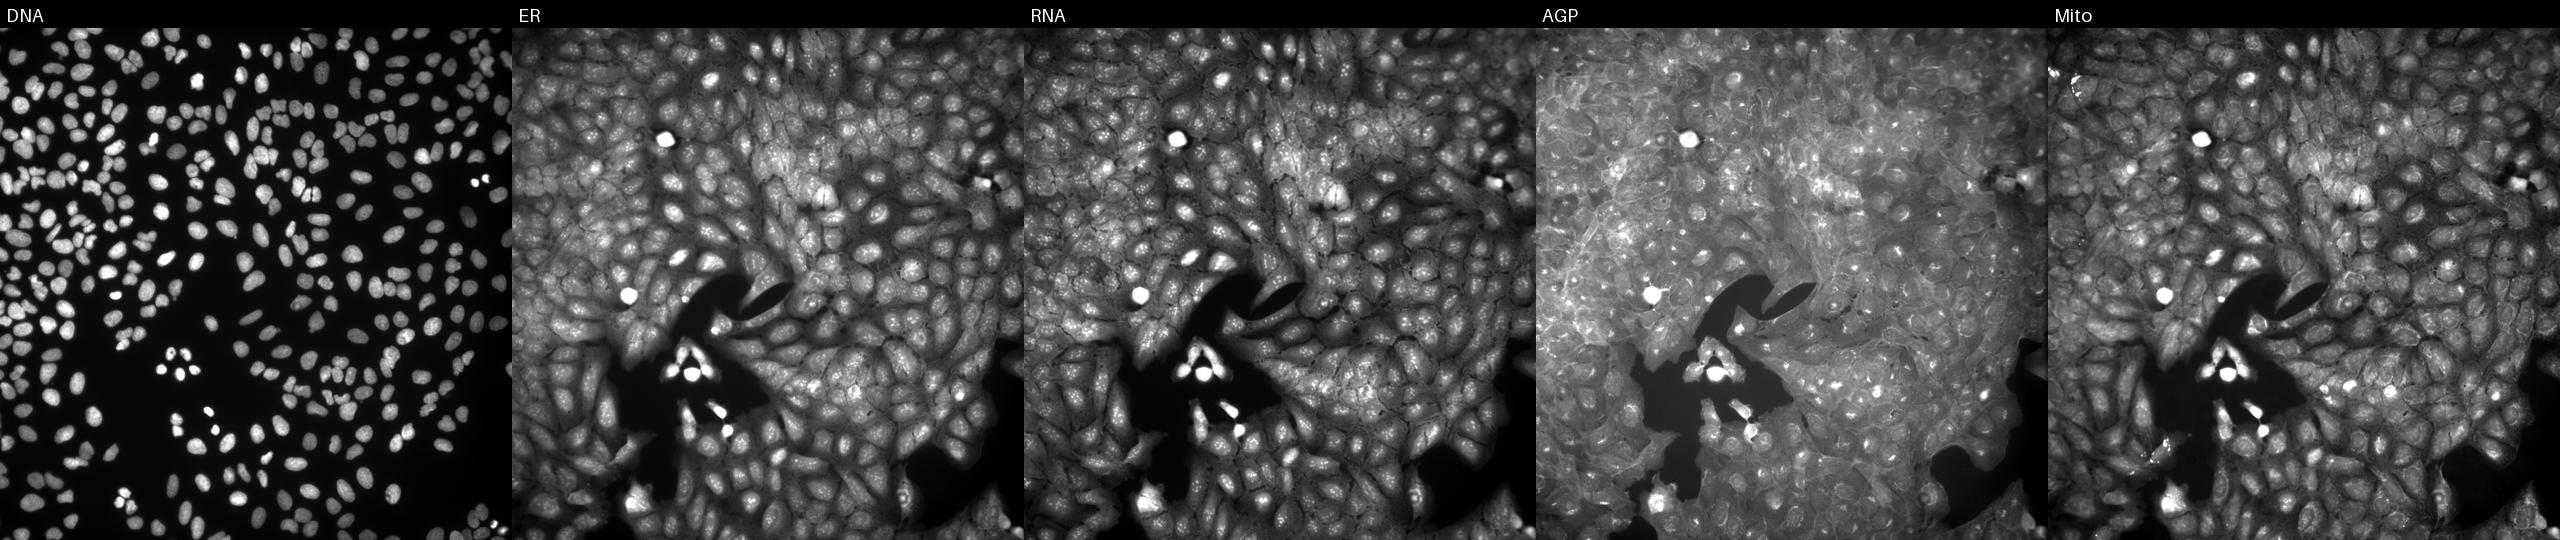
High-content fluorescence microscopy (Cell Painting). Cell line: U2OS. Perturbation: exposed to the positive-control compound TC-S-7004. Panels show, left to right, DNA, ER, RNA, AGP, and Mito. Source 9, plate GR00003382, well P48.